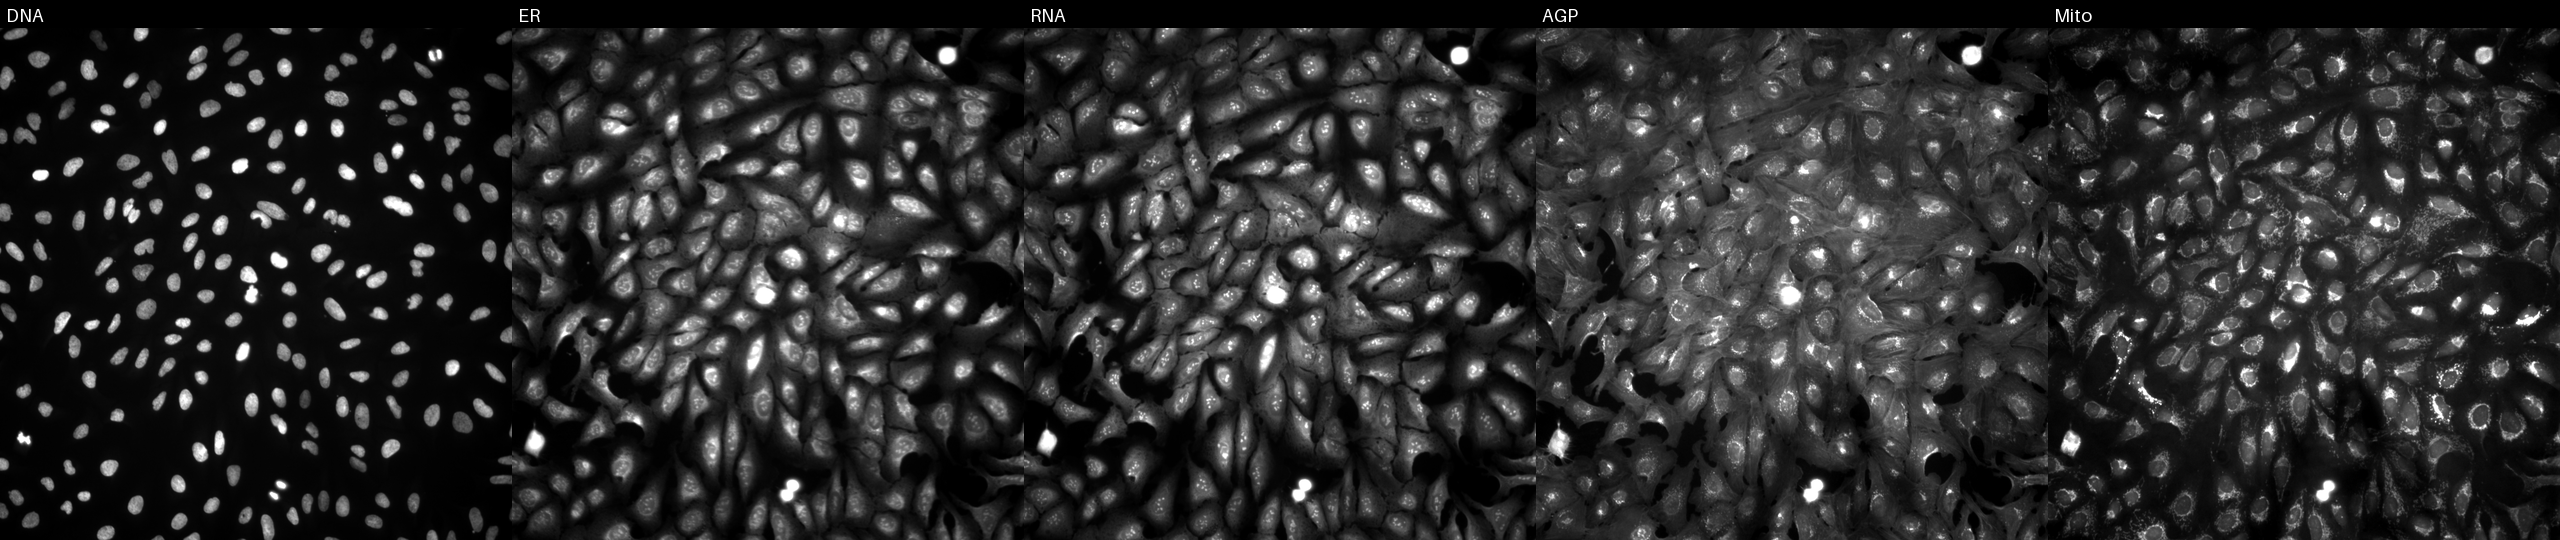
JUMP Cell Painting — ORF plate. U2OS cells overexpressing SLC20A1 via ORF transduction (JUMP id JCP2022_901448). Channels (left→right): DNA, ER, RNA, AGP, and Mito.